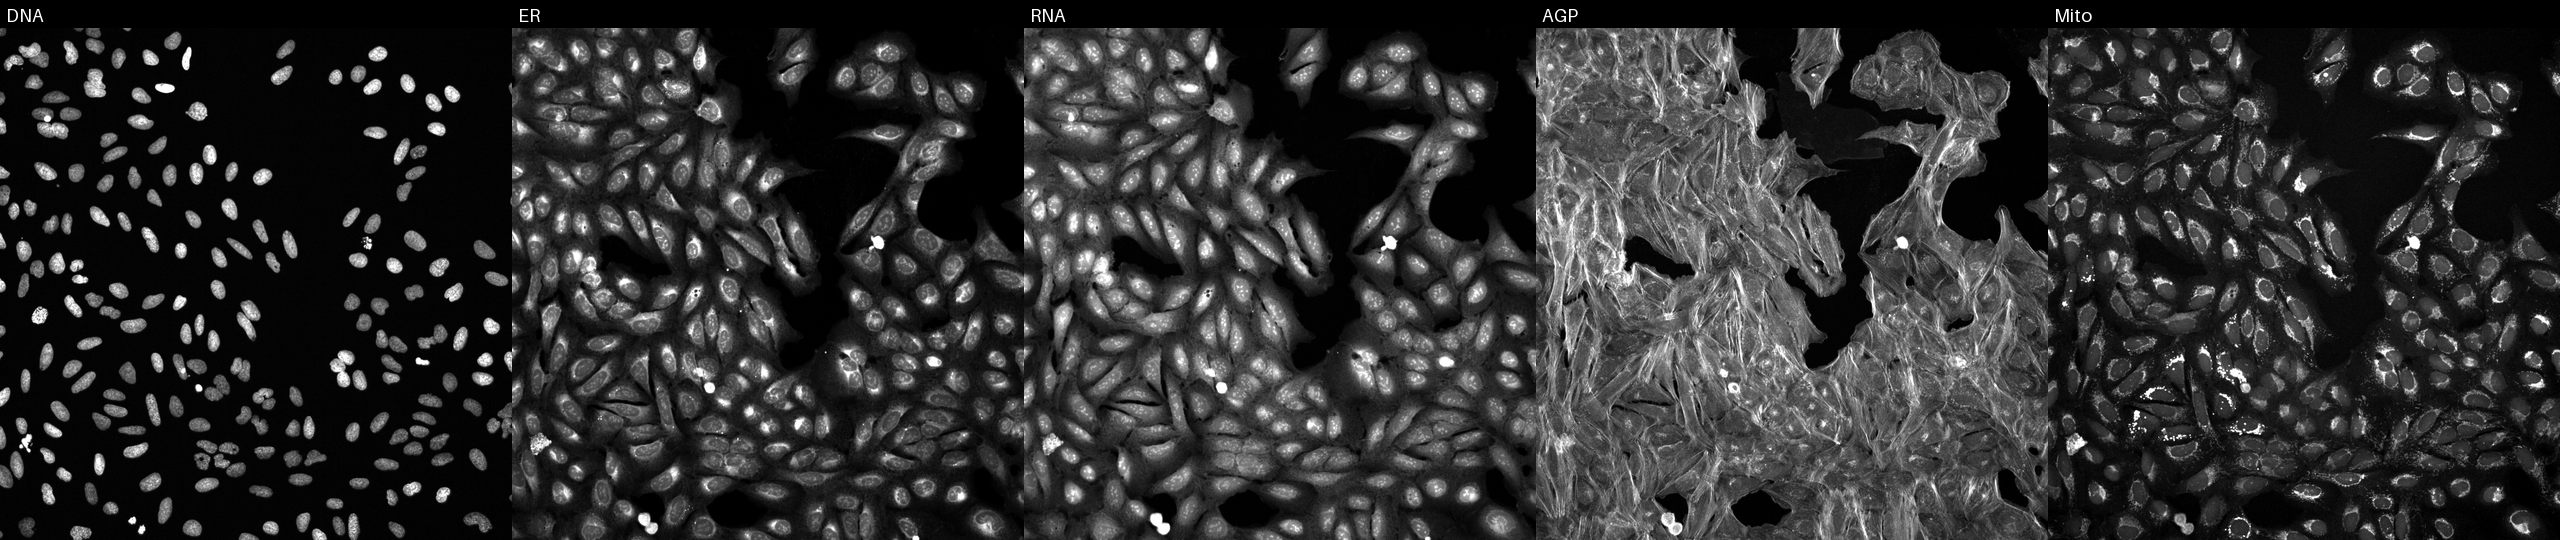
Five-channel Cell Painting image of U2OS cells exposed to a small-molecule compound (InChIKey VMSRCJGYGBFWKW-UHFFFAOYSA-N). The five panels, left to right, show DNA (nuclei); ER (endoplasmic reticulum); RNA (nucleoli and cytoplasmic RNA); AGP (actin cytoskeleton, Golgi, and plasma membrane); Mito (mitochondria).